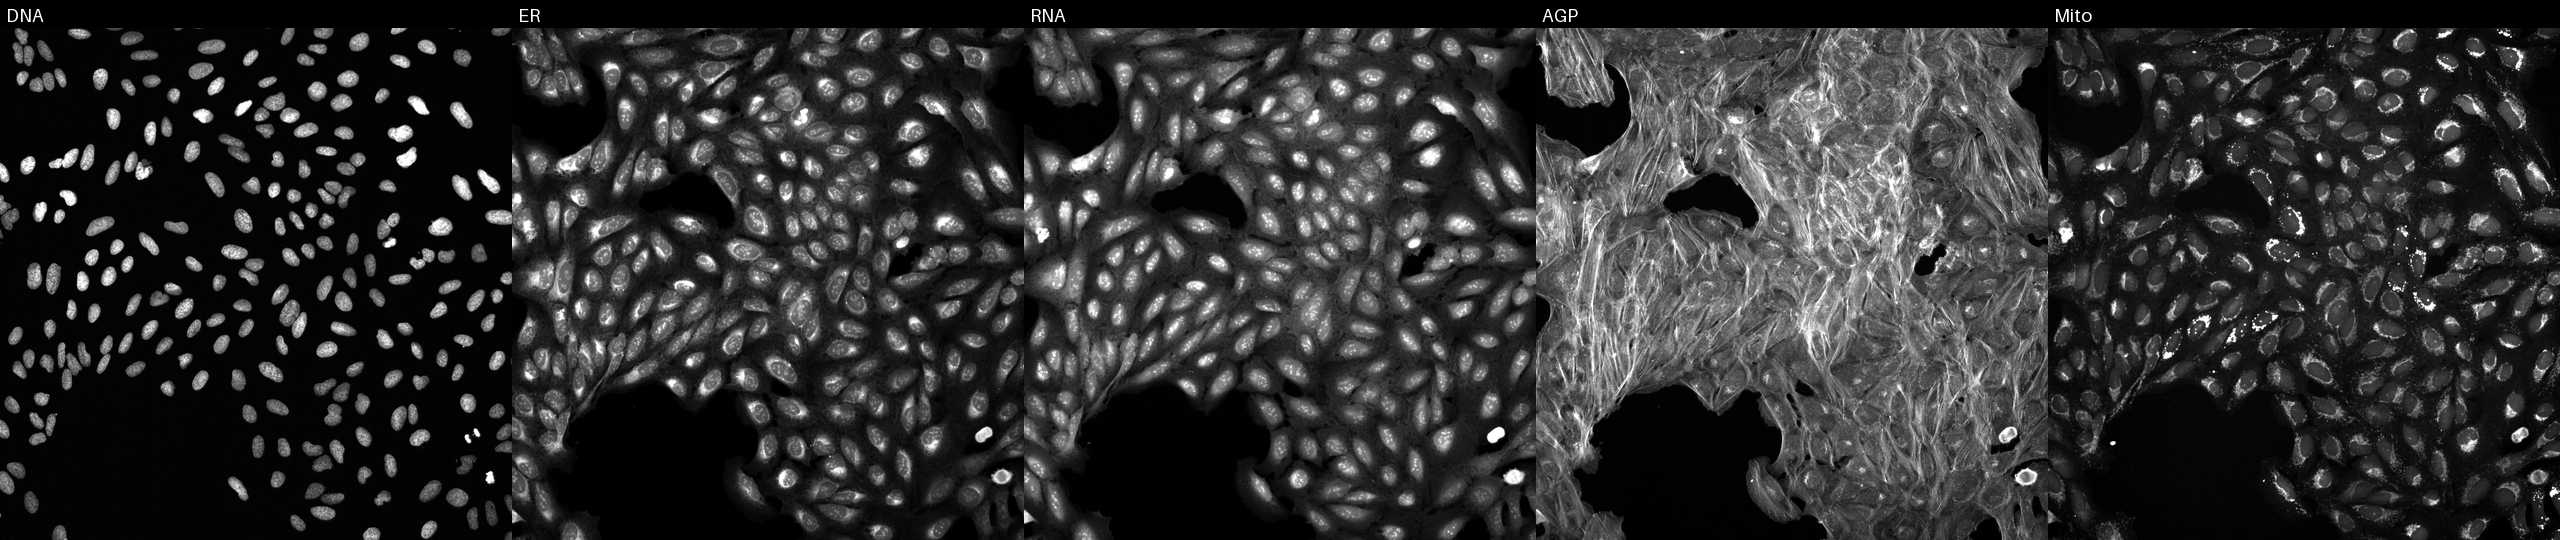
High-content fluorescence microscopy (Cell Painting). Cell line: U2OS. Perturbation: perturbed with a small-molecule compound (InChIKey UCAGLBKTLXCODC-UHFFFAOYSA-N) (JUMP id JCP2022_088224). Channels (left→right): DNA, ER, RNA, AGP, and Mito.